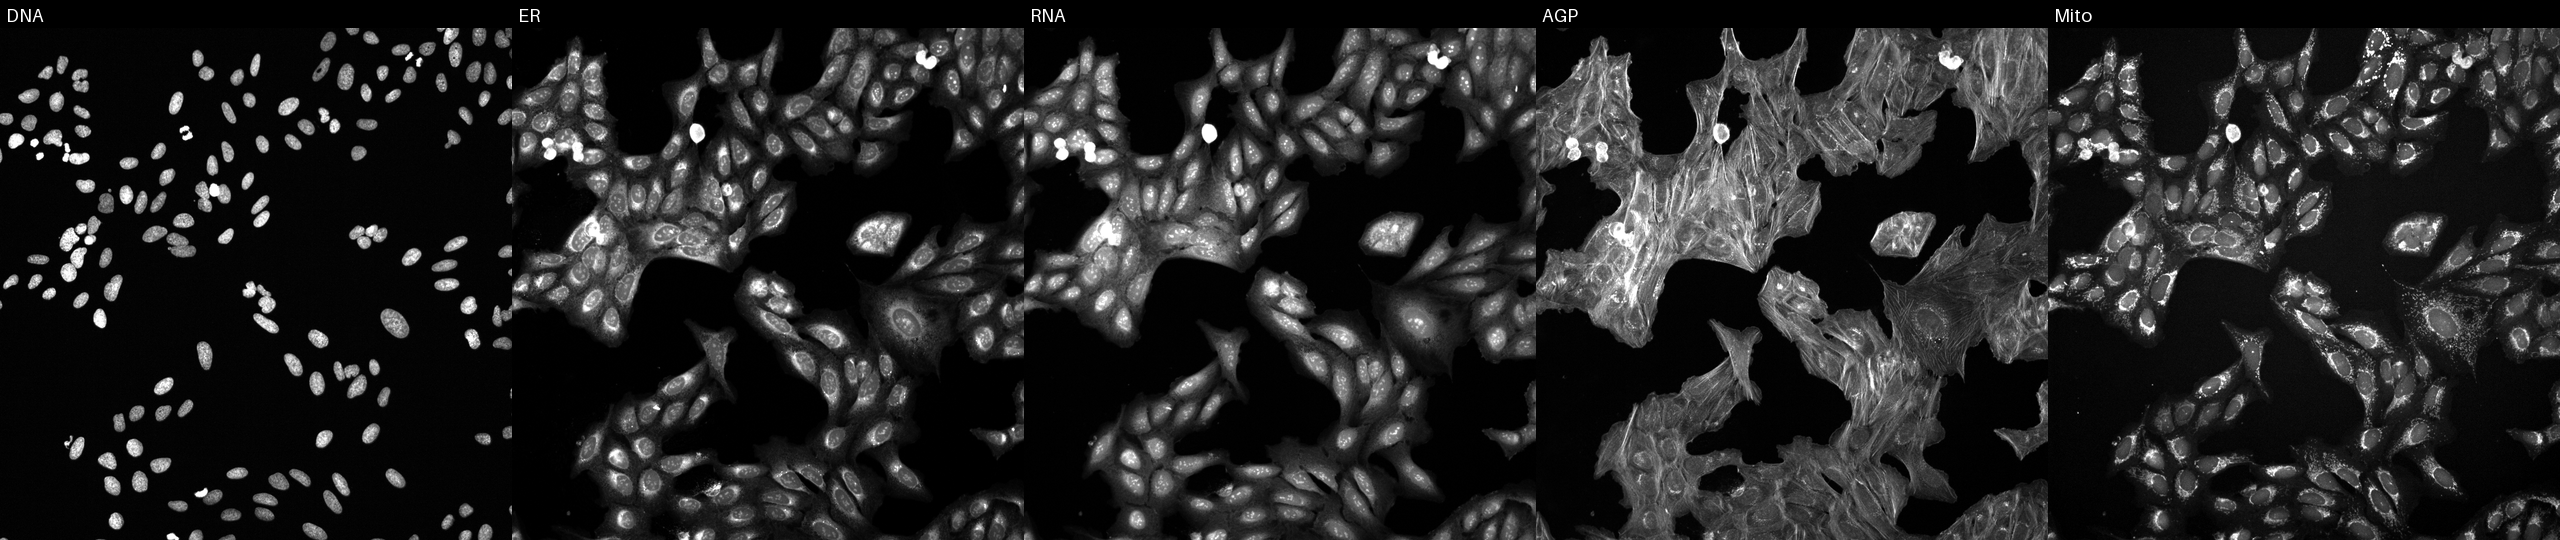
Five-channel Cell Painting image of U2OS cells exposed to a small-molecule compound. Channels (left→right): DNA (nuclei); ER (endoplasmic reticulum); RNA (nucleoli and cytoplasmic RNA); AGP (actin cytoskeleton, Golgi, and plasma membrane); Mito (mitochondria).